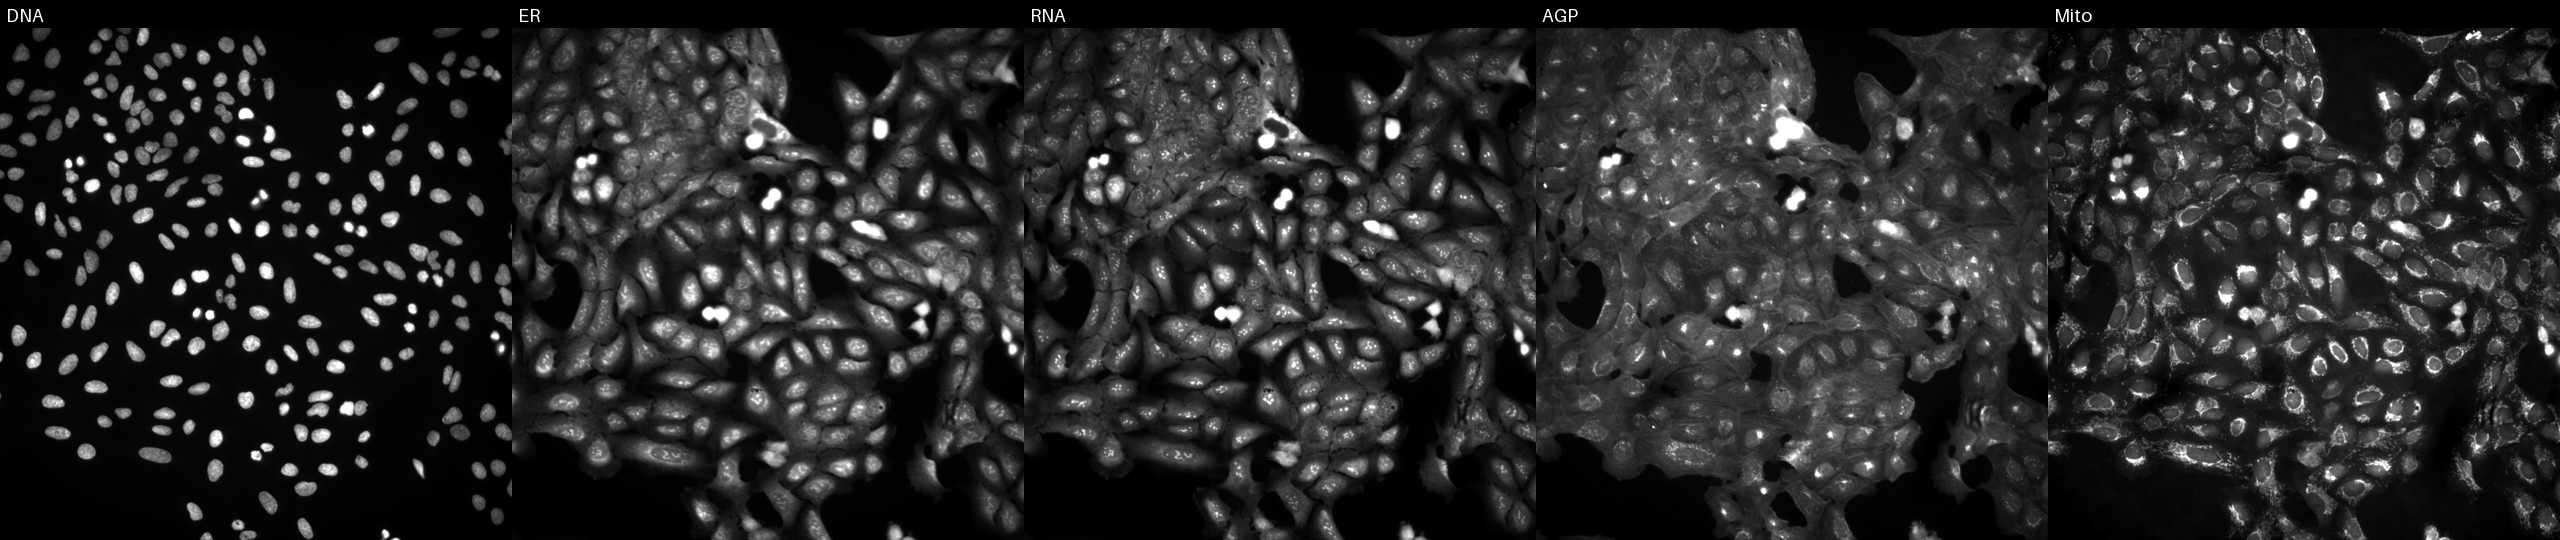
U2OS cells, Cell Painting assay, untreated (empty-well control). Channels (left→right): DNA (nuclei); ER (endoplasmic reticulum); RNA (nucleoli and cytoplasmic RNA); AGP (actin cytoskeleton, Golgi, and plasma membrane); Mito (mitochondria). Each panel is percentile-stretched 16-bit fluorescence.